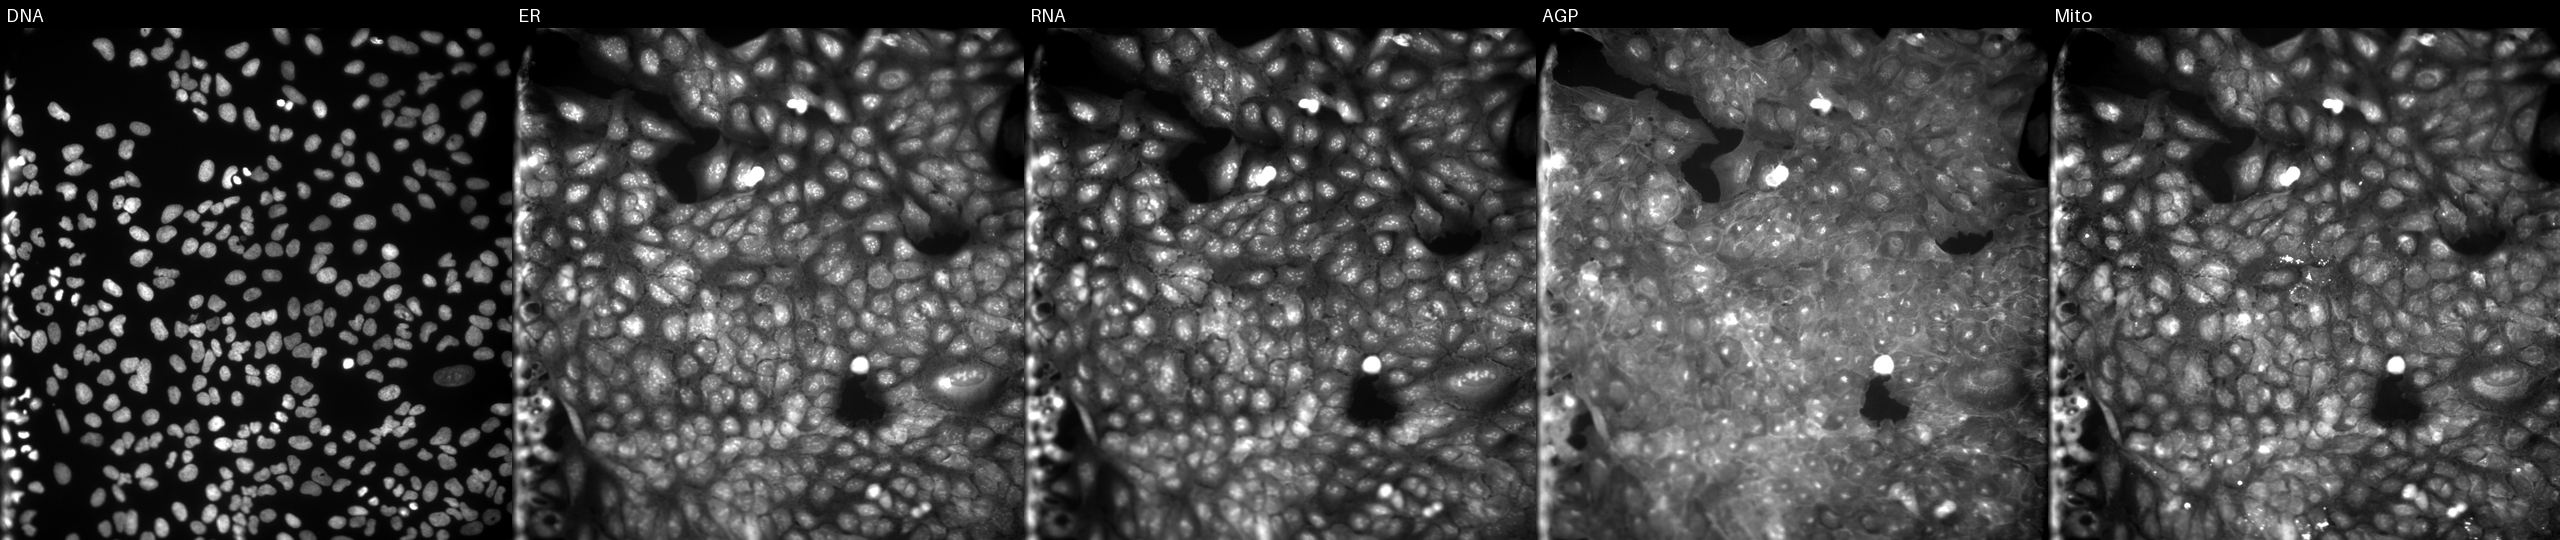
High-content fluorescence microscopy (Cell Painting). Cell line: U2OS. Perturbation: treated with a small-molecule compound (InChIKey ILNIQQWSOUILEJ-UHFFFAOYSA-N) (JUMP id JCP2022_035829). Channels (left→right): DNA, ER, RNA, AGP, and Mito. Source 9, plate GR00003382, well AC03.